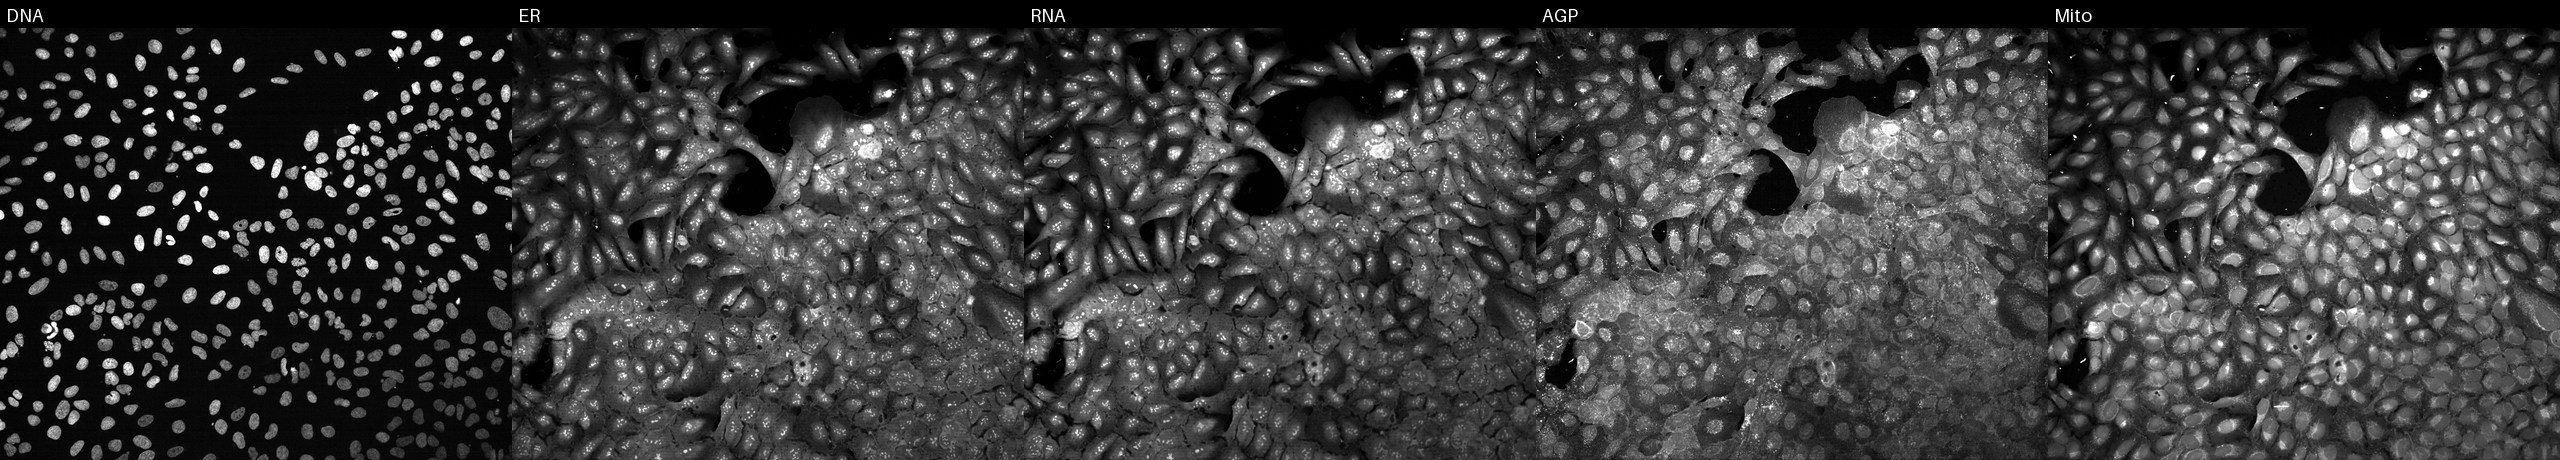
High-content fluorescence microscopy (Cell Painting). Cell line: U2OS. Perturbation: following CRISPR knockout of MCM6 (JUMP id JCP2022_804079). The five panels, left to right, show DNA (nuclei); ER (endoplasmic reticulum); RNA (nucleoli and cytoplasmic RNA); AGP (actin cytoskeleton, Golgi, and plasma membrane); Mito (mitochondria).